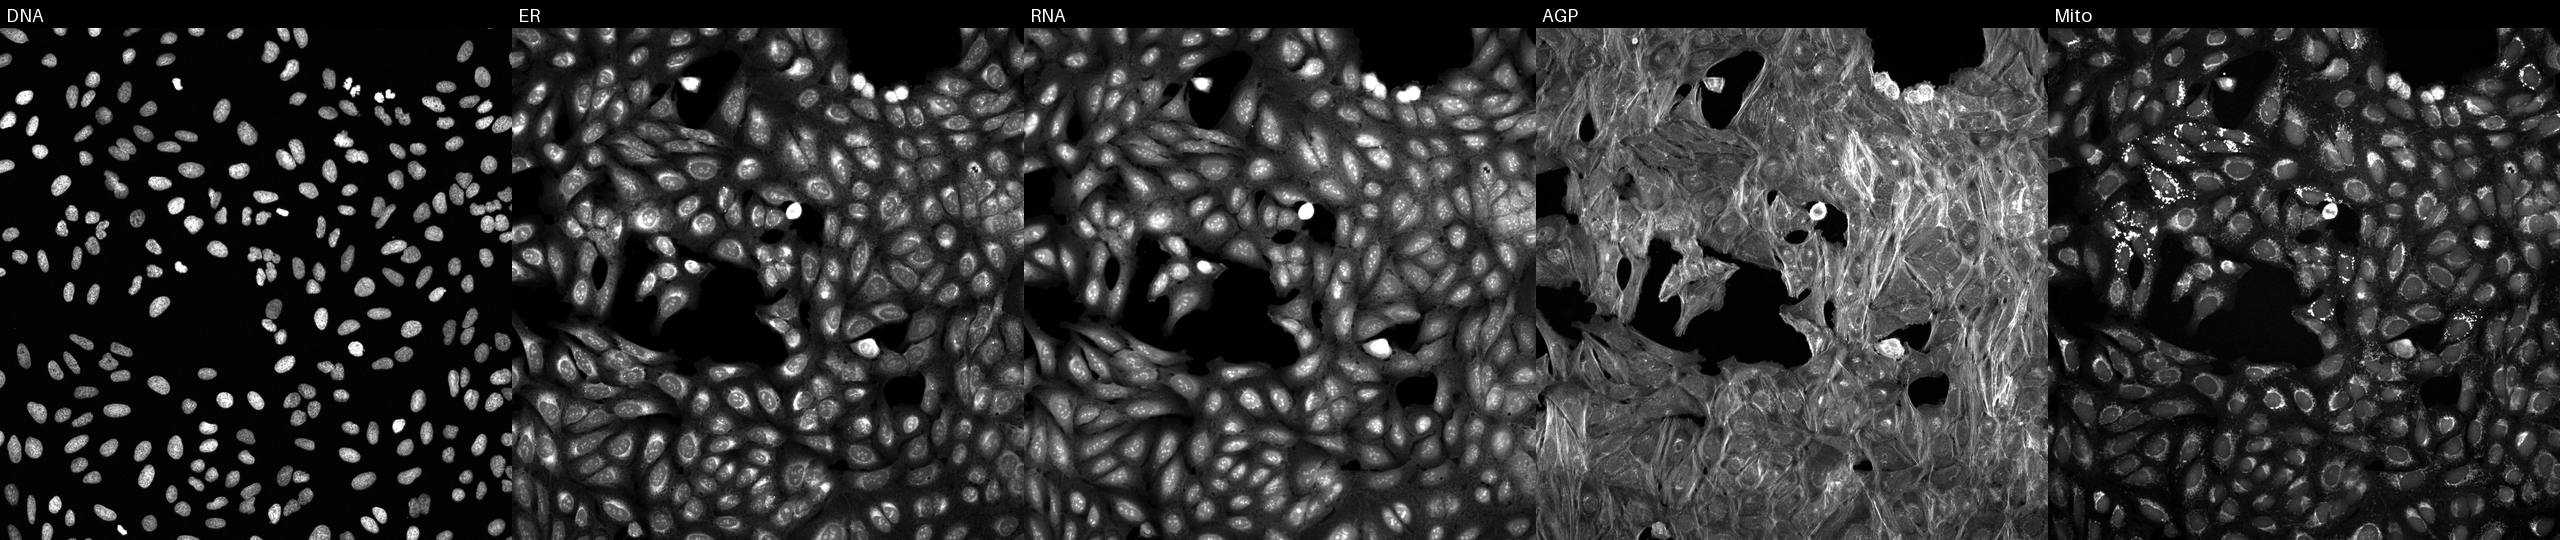
U2OS cells, Cell Painting assay, exposed to a small-molecule compound [SMILES: Cc1ccc(Cl)c(Nc2ccccc2C(=O)O)c1Cl] (JUMP id JCP2022_082046). The five panels, left to right, show DNA (nuclei); ER (endoplasmic reticulum); RNA (nucleoli and cytoplasmic RNA); AGP (actin cytoskeleton, Golgi, and plasma membrane); Mito (mitochondria). Each panel is percentile-stretched 16-bit fluorescence. Source 6, plate 110000293093, well L02.